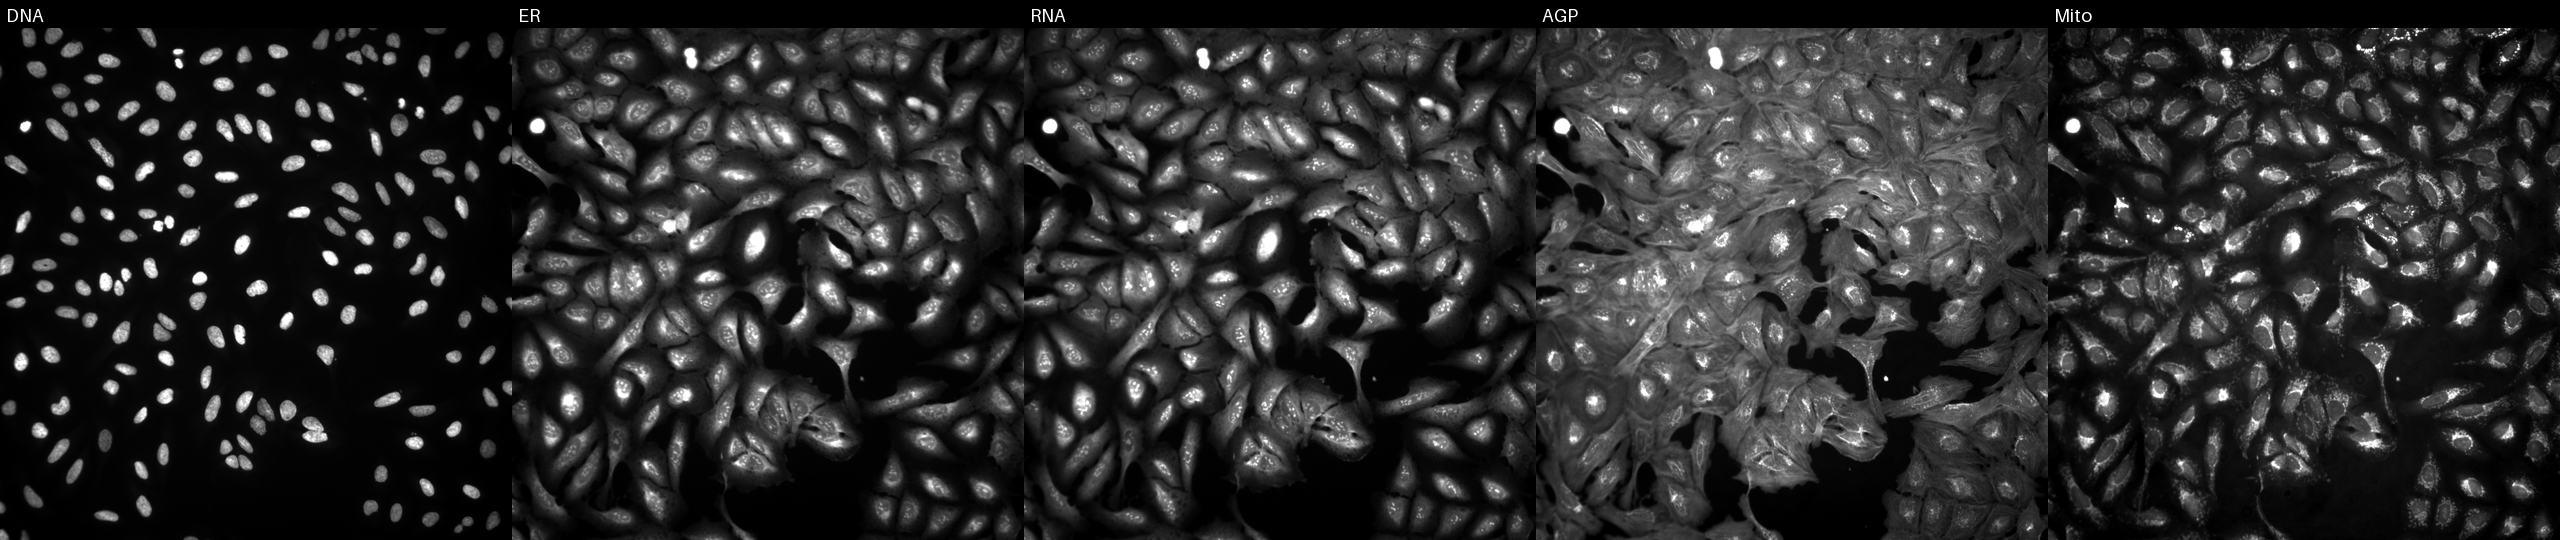
High-content fluorescence microscopy (Cell Painting). Cell line: U2OS. Perturbation: exposed to the positive-control compound quinidine (JUMP id JCP2022_050797). Channels (left→right): DNA (nuclei); ER (endoplasmic reticulum); RNA (nucleoli and cytoplasmic RNA); AGP (actin cytoskeleton, Golgi, and plasma membrane); Mito (mitochondria). Source 4, plate BR00124784, well P23.